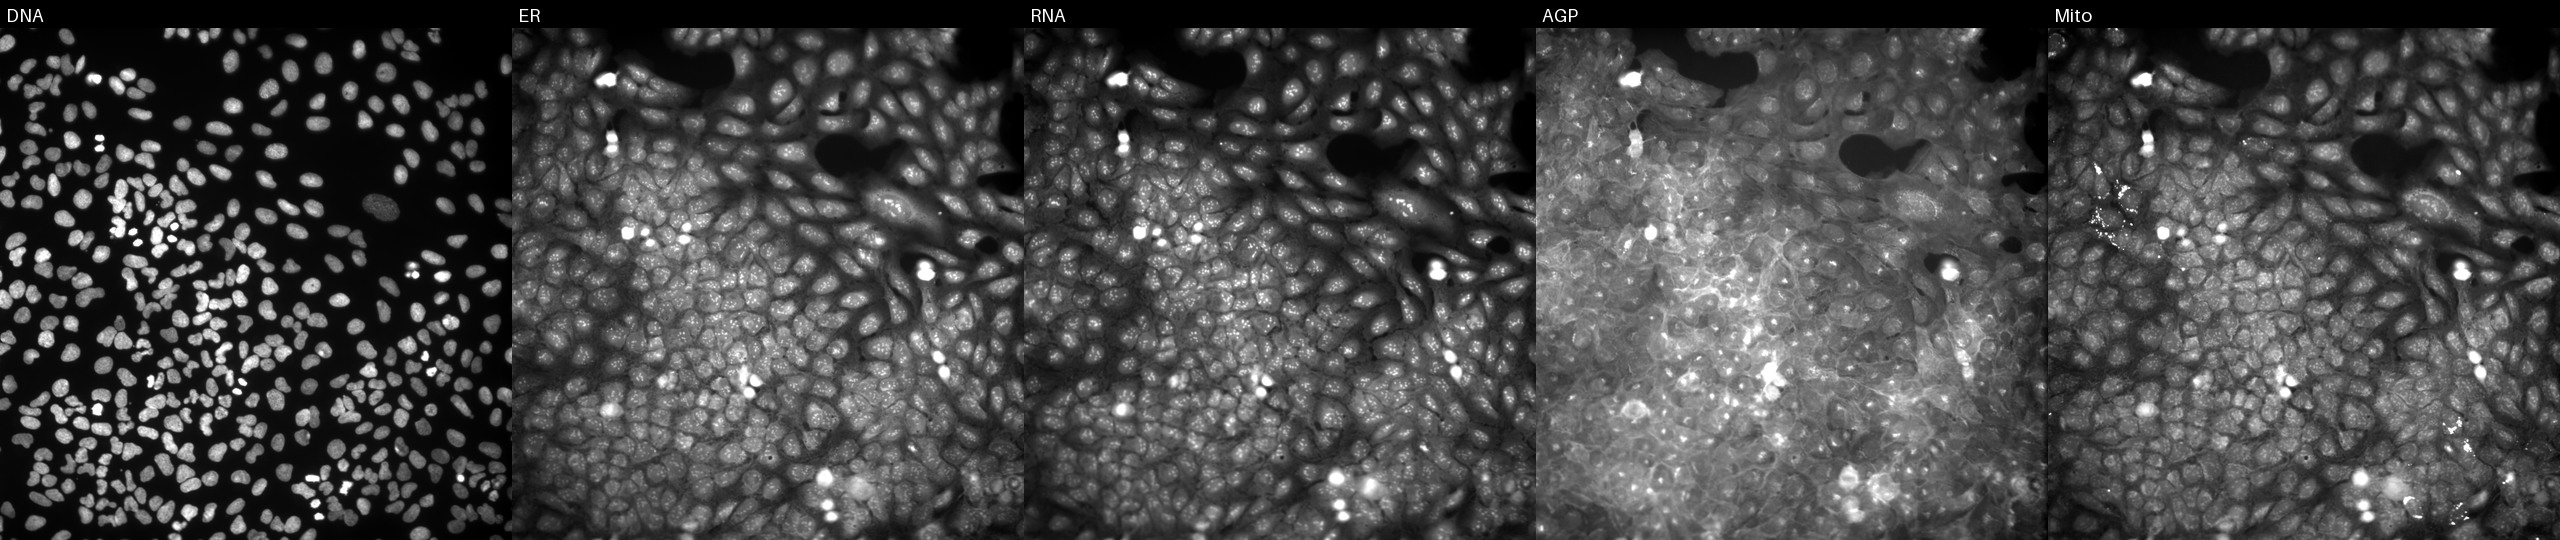
U2OS cells, Cell Painting assay, perturbed with a small-molecule compound (InChIKey SEFPOGFGLQJCNQ-UHFFFAOYSA-N). Channels (left→right): DNA, ER, RNA, AGP, and Mito. Each panel is percentile-stretched 16-bit fluorescence.